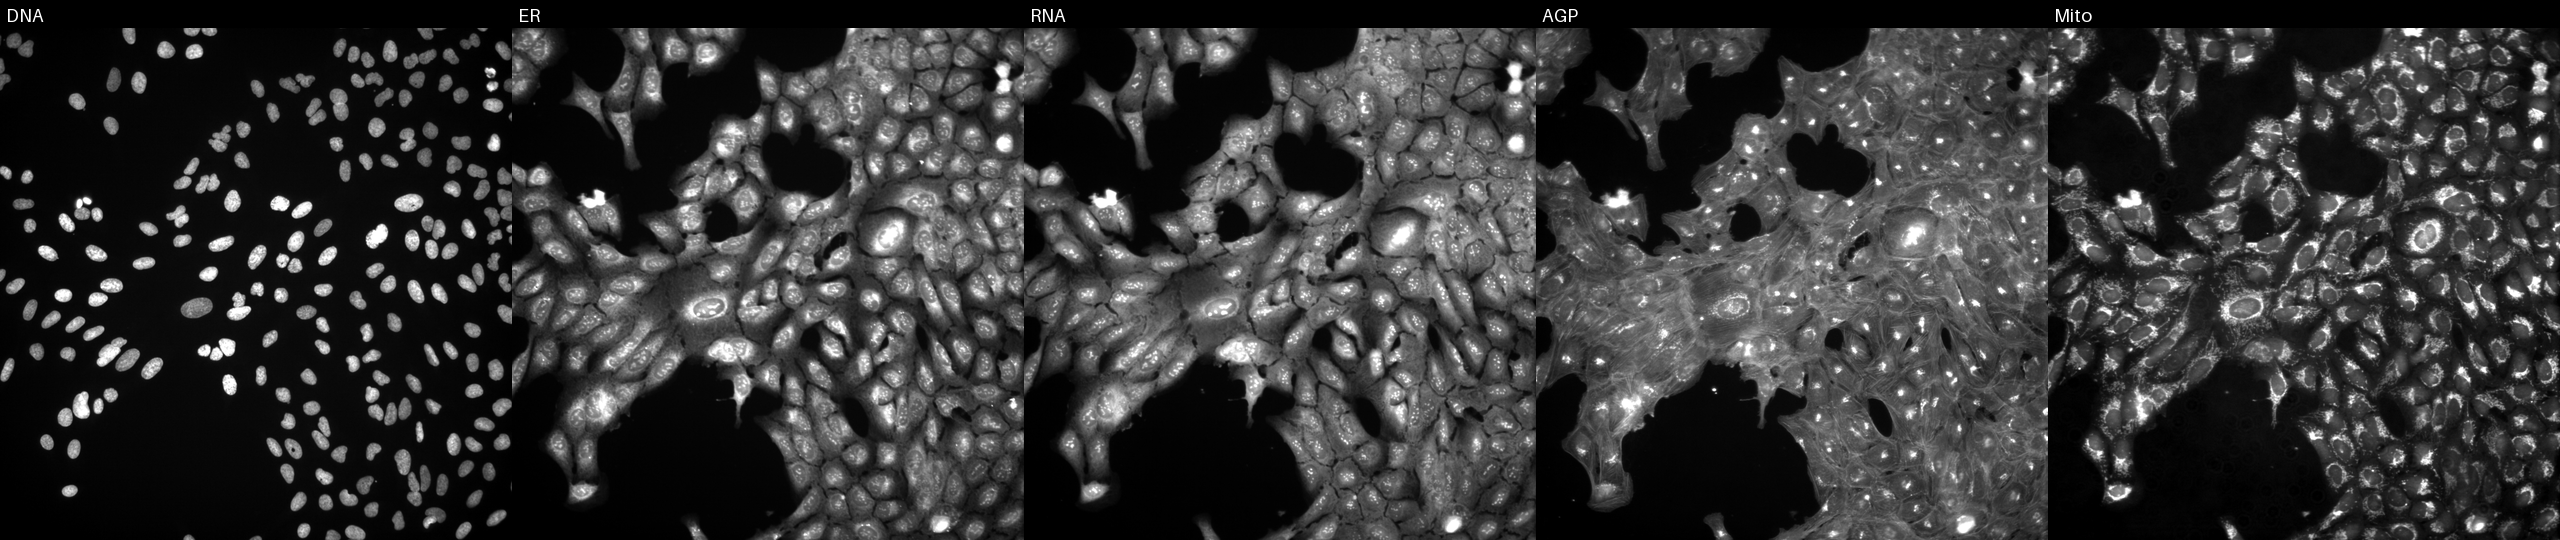
The five panels, left to right, show Hoechst 33342, concanavalin A, SYTO 14, phalloidin and WGA, MitoTracker. U2OS osteosarcoma cells exposed to a small-molecule compound (InChIKey KFAKESMKRPNZTM-UHFFFAOYSA-N) (JUMP id JCP2022_044197). Cell Painting assay, JUMP-CP dataset. Source 3, plate JCPQC052, well C23.